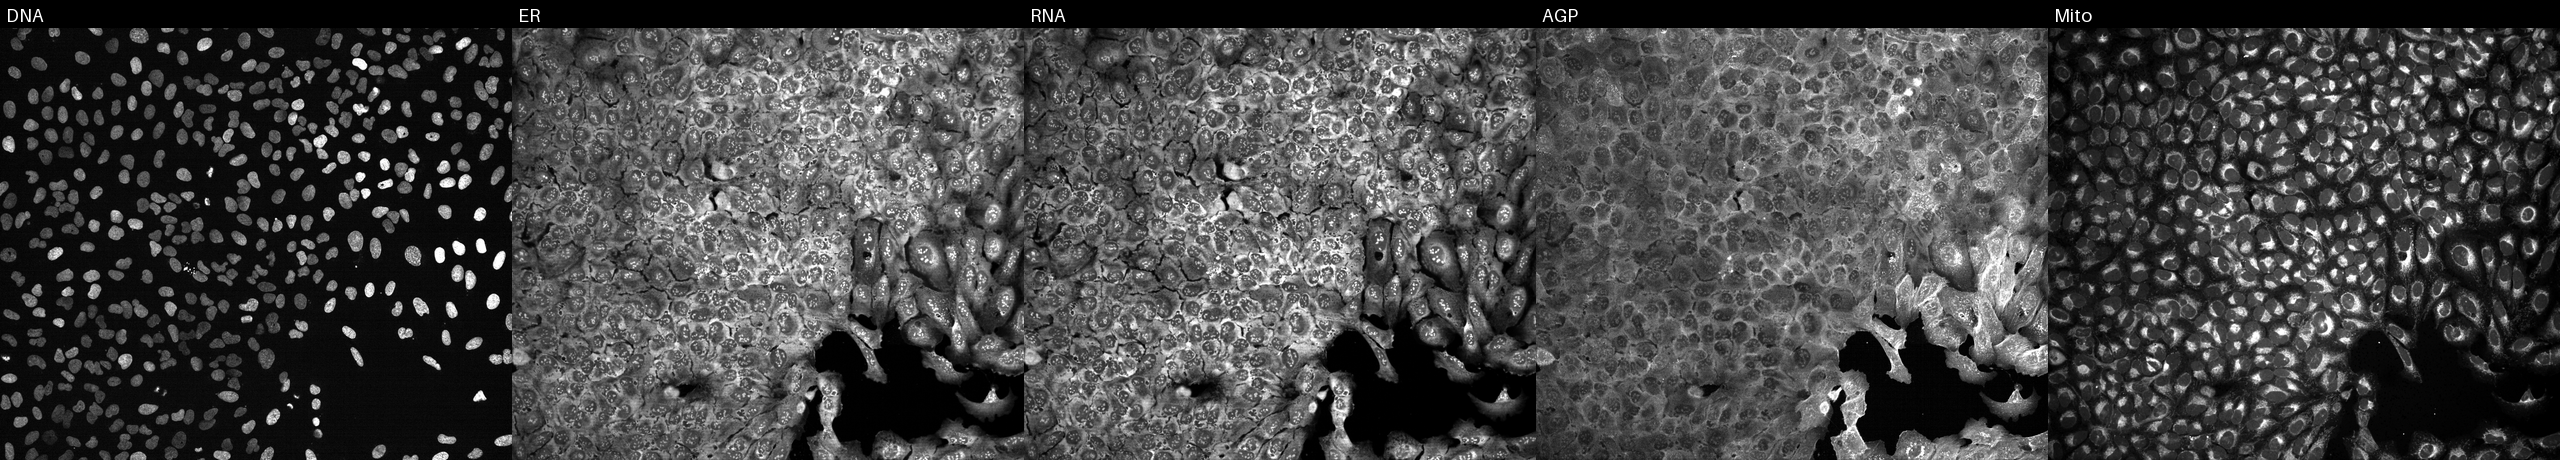
Five-channel Cell Painting image of U2OS cells CRISPR-edited to disrupt ARFGAP1. Channels (left→right): DNA, ER, RNA, AGP, and Mito.